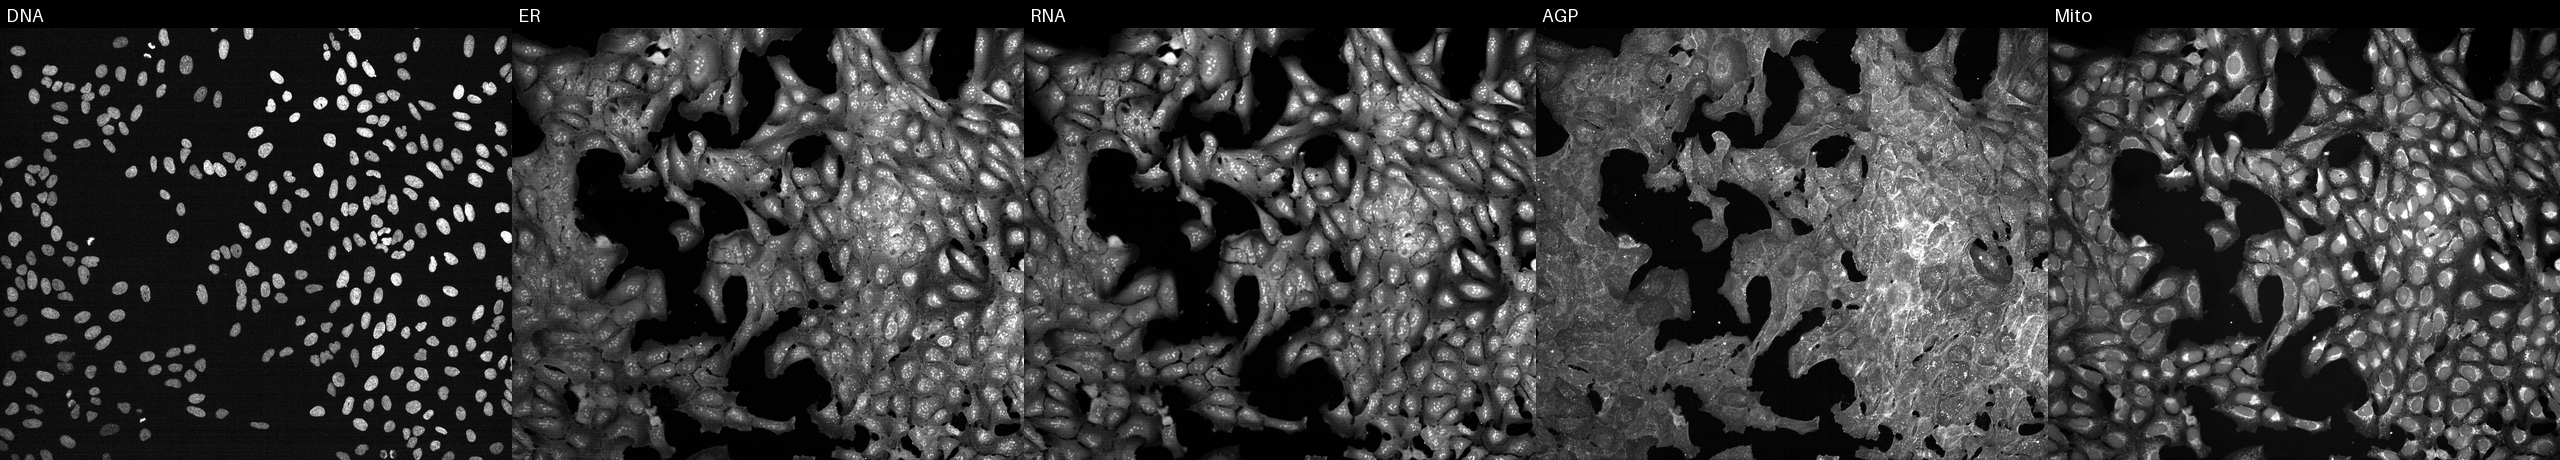
JUMP Cell Painting — TARGET2 plate. U2OS cells exposed to a small-molecule compound (InChIKey JYLNVJYYQQXNEK-UHFFFAOYSA-N) (JUMP id JCP2022_042960). Panels show, left to right, Hoechst 33342, concanavalin A, SYTO 14, phalloidin and WGA, MitoTracker.